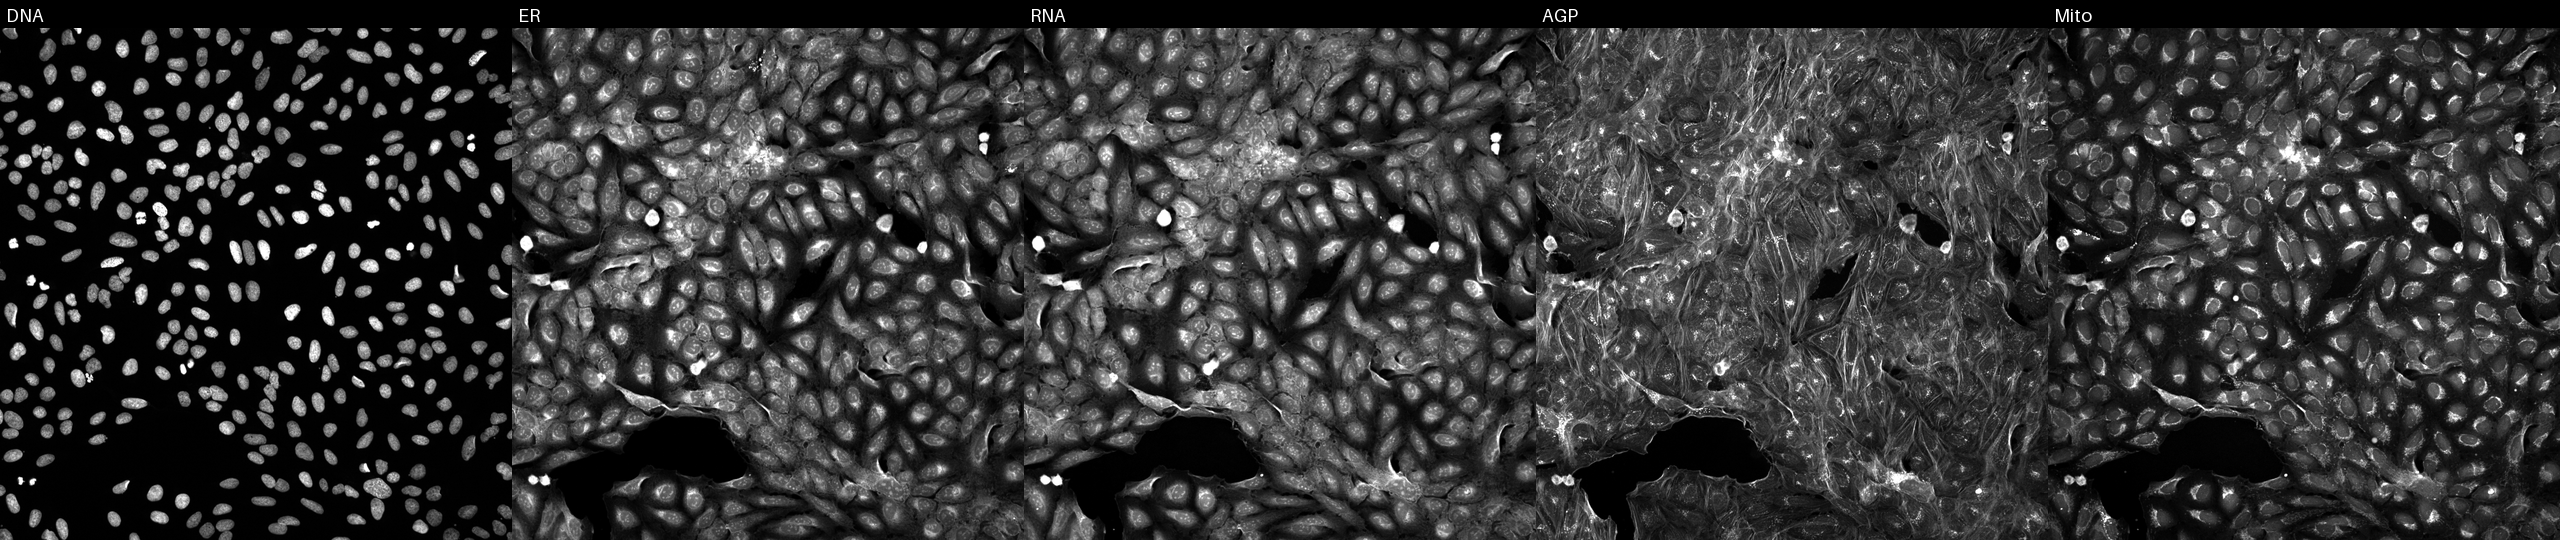
U2OS cells, Cell Painting assay, treated with DMSO vehicle only (negative control). The five panels, left to right, show DNA (nuclei); ER (endoplasmic reticulum); RNA (nucleoli and cytoplasmic RNA); AGP (actin cytoskeleton, Golgi, and plasma membrane); Mito (mitochondria). Each panel is percentile-stretched 16-bit fluorescence.